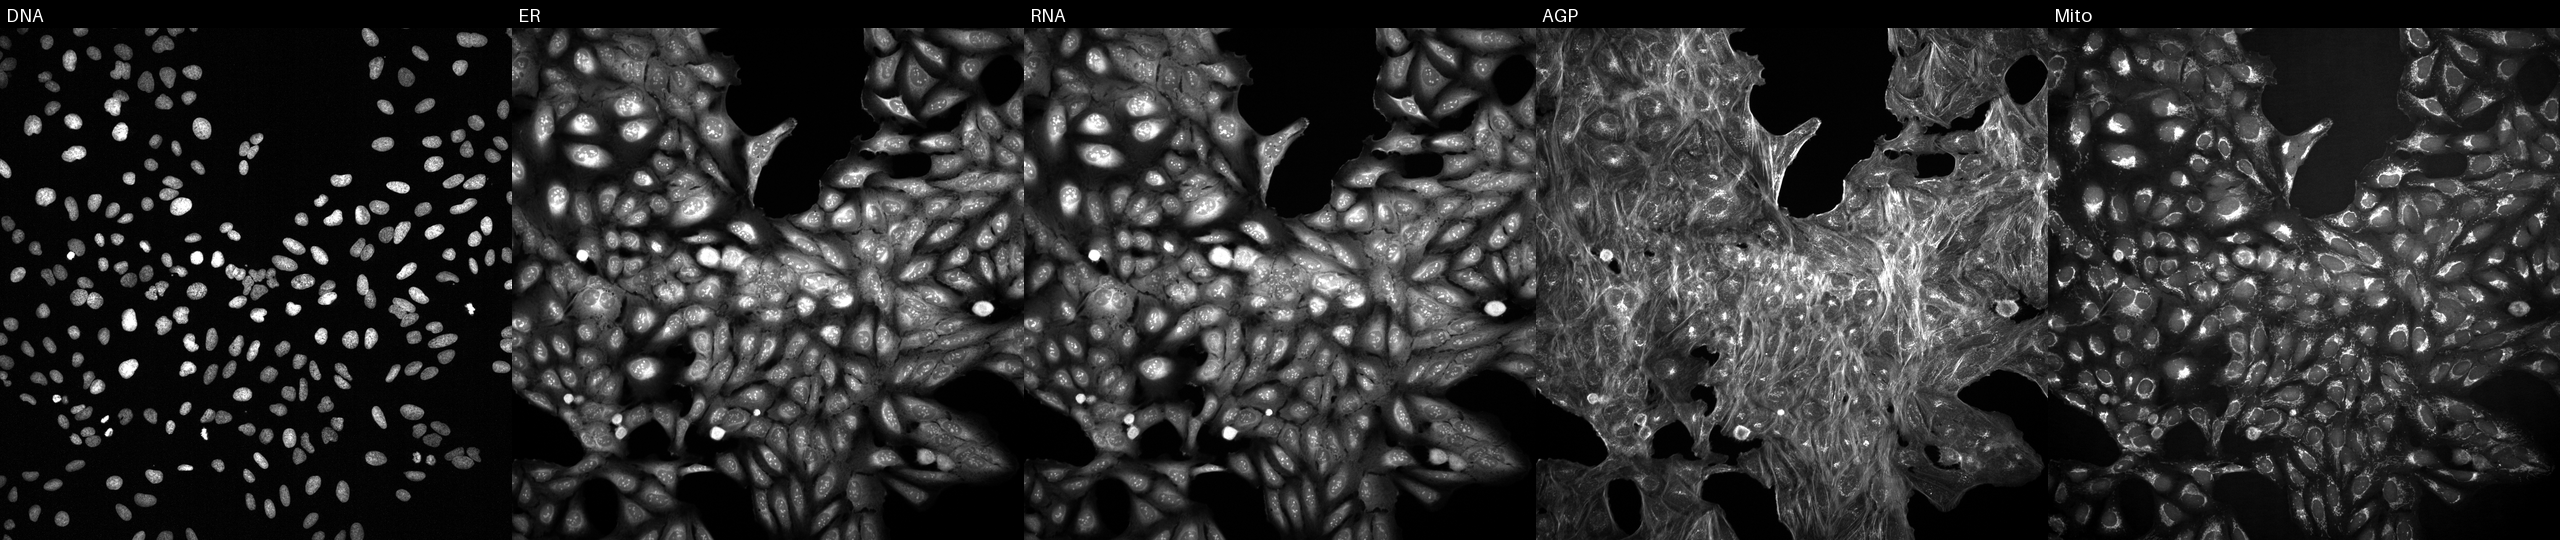
This image strip shows the five Cell Painting channels for a single field of U2OS cells treated with a small-molecule compound [SMILES: Cc1ccc(NS(=O)(=O)c2cc(Cl)c(Cl)cc2Cl)c(N)c1]. Channels (left→right): DNA, ER, RNA, AGP, and Mito.